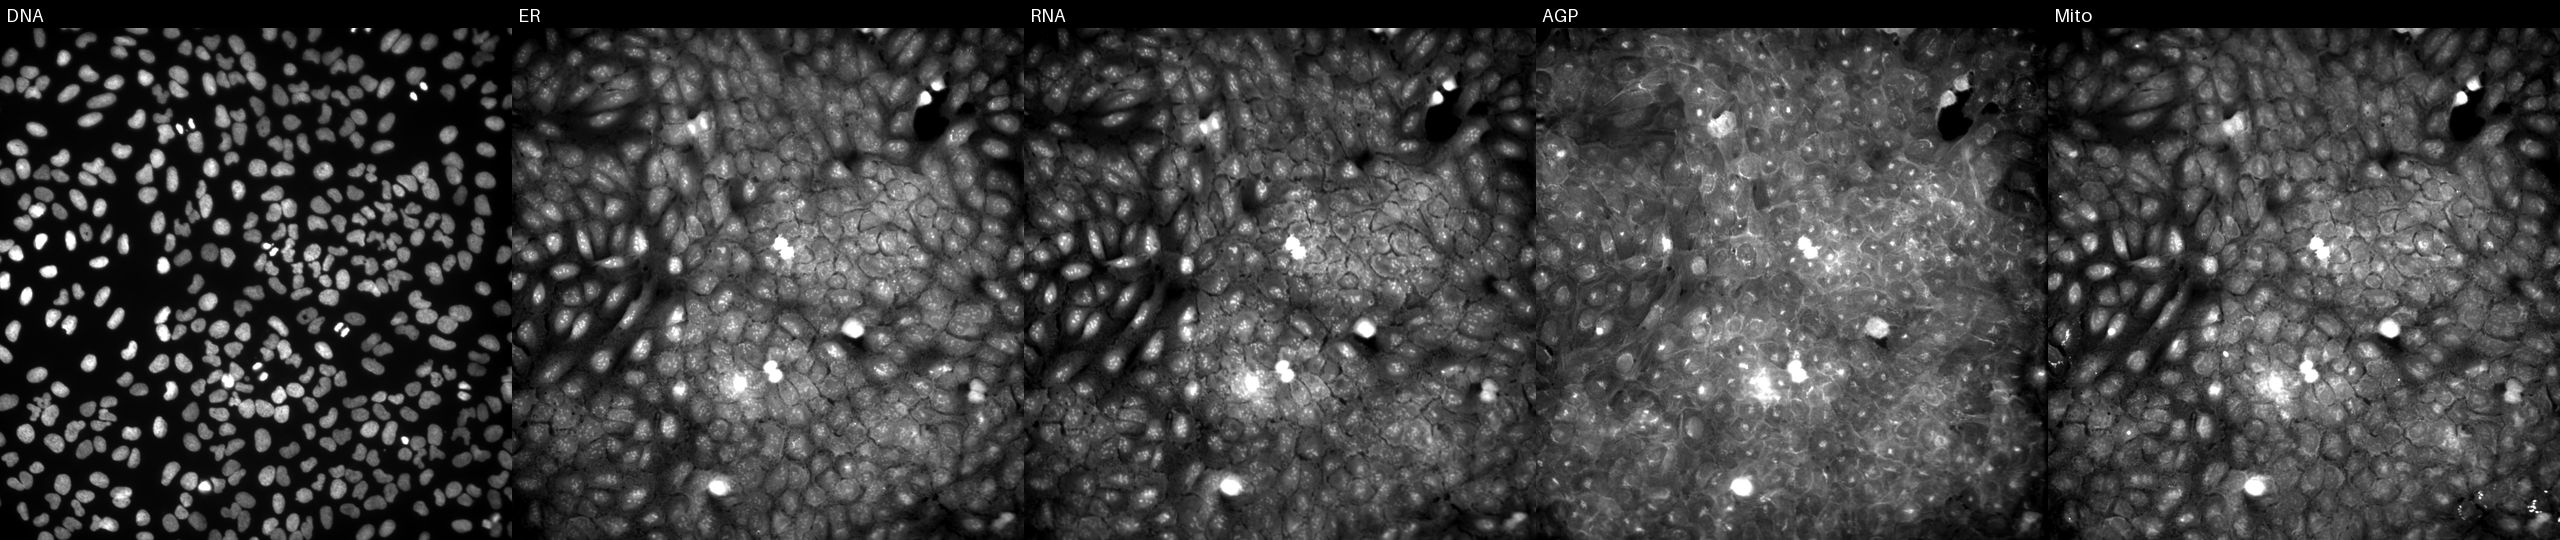
Five-channel Cell Painting image of U2OS cells treated with DMSO vehicle only (negative control). Panels show, left to right, DNA (nuclei); ER (endoplasmic reticulum); RNA (nucleoli and cytoplasmic RNA); AGP (actin cytoskeleton, Golgi, and plasma membrane); Mito (mitochondria). Source 9, plate GR00003381, well AC26.